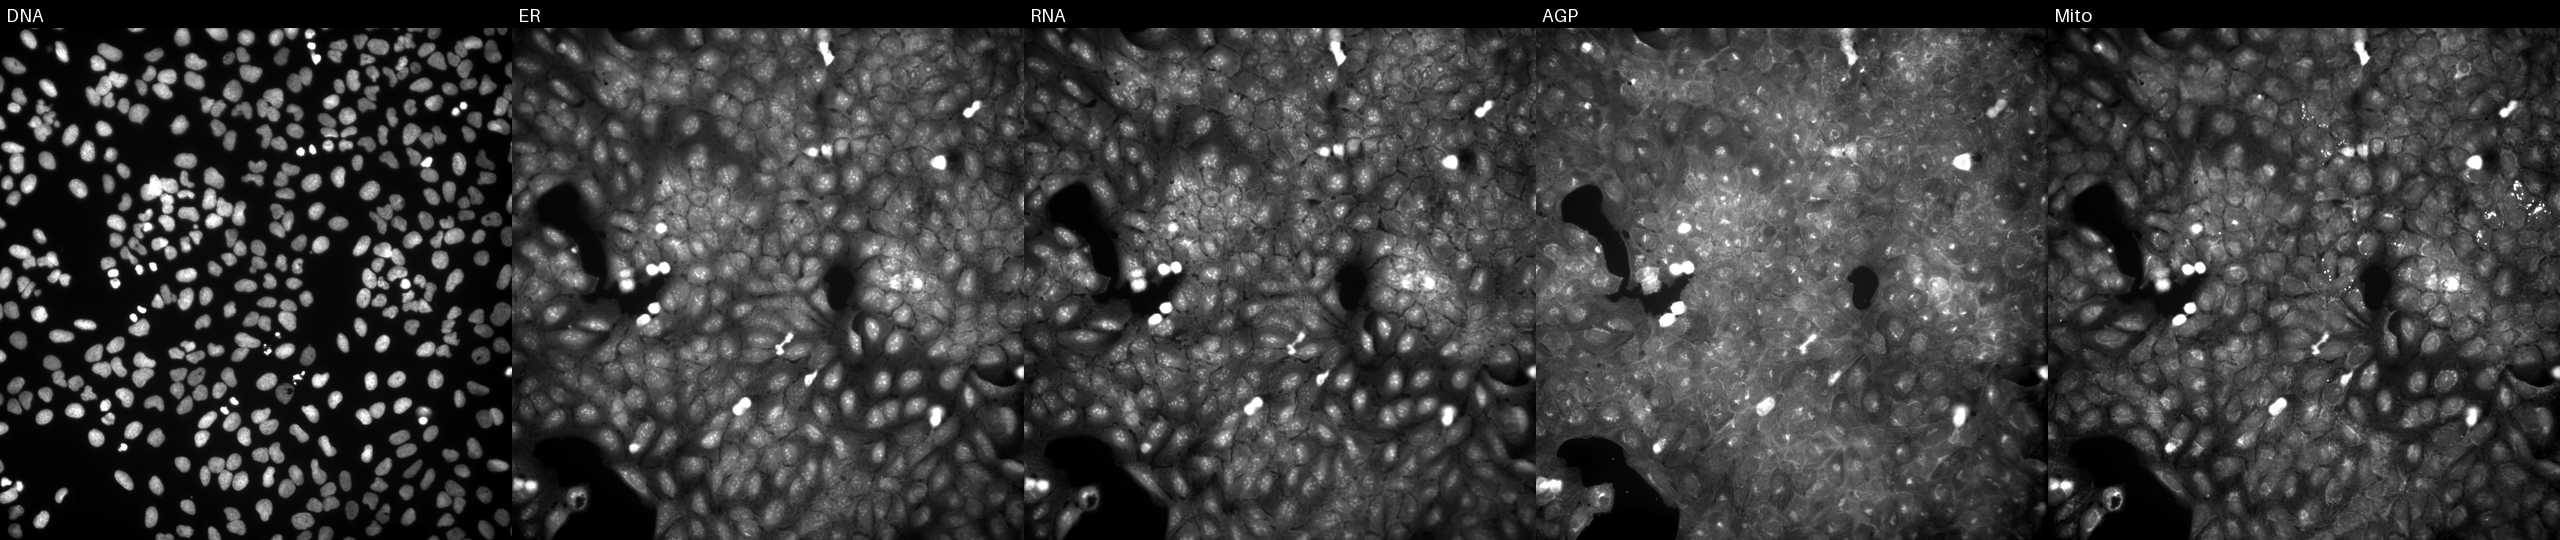
Panels show, left to right, Hoechst 33342, concanavalin A, SYTO 14, phalloidin and WGA, MitoTracker. U2OS osteosarcoma cells exposed to a small-molecule compound (InChIKey QBRFTSRIMJCUCQ-UHFFFAOYSA-N) [SMILES: CCCCOC(=O)Nc1ccc(S(=O)(=O)N=c2o[nH]c(C)c2C)cc1]. Cell Painting assay, JUMP-CP dataset. Source 9, plate GR00003381, well S38.